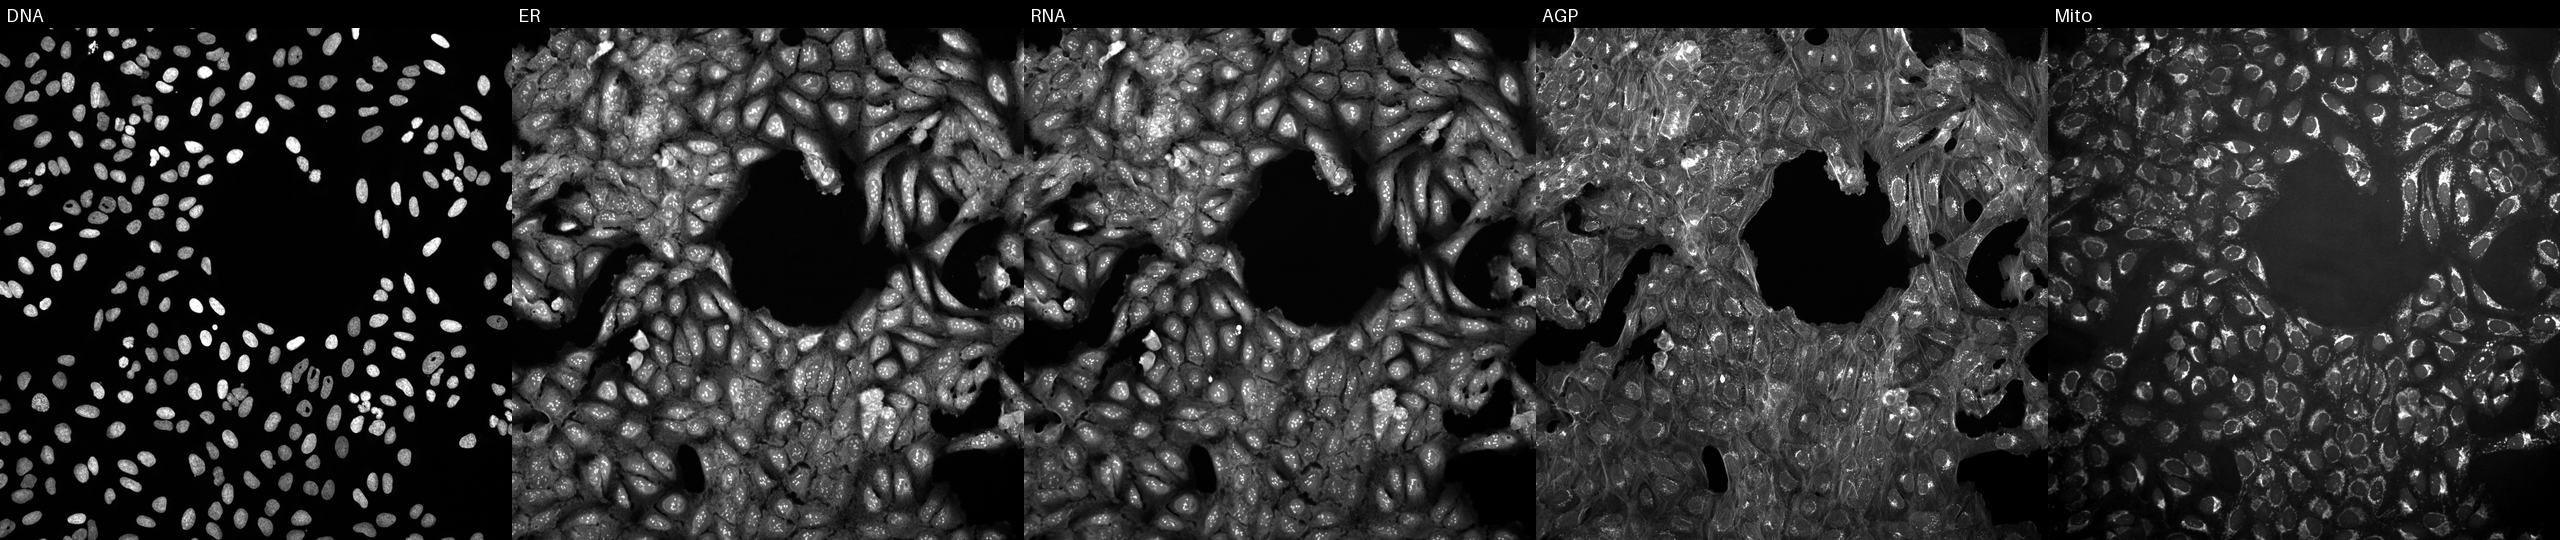
High-content fluorescence microscopy (Cell Painting). Cell line: U2OS. Perturbation: treated with a small-molecule compound (InChIKey UPJJVJJIZNFMLT-UHFFFAOYSA-N). The five panels, left to right, show Hoechst 33342, concanavalin A, SYTO 14, phalloidin and WGA, MitoTracker. Source 10, plate Dest210531-152149, well E06.